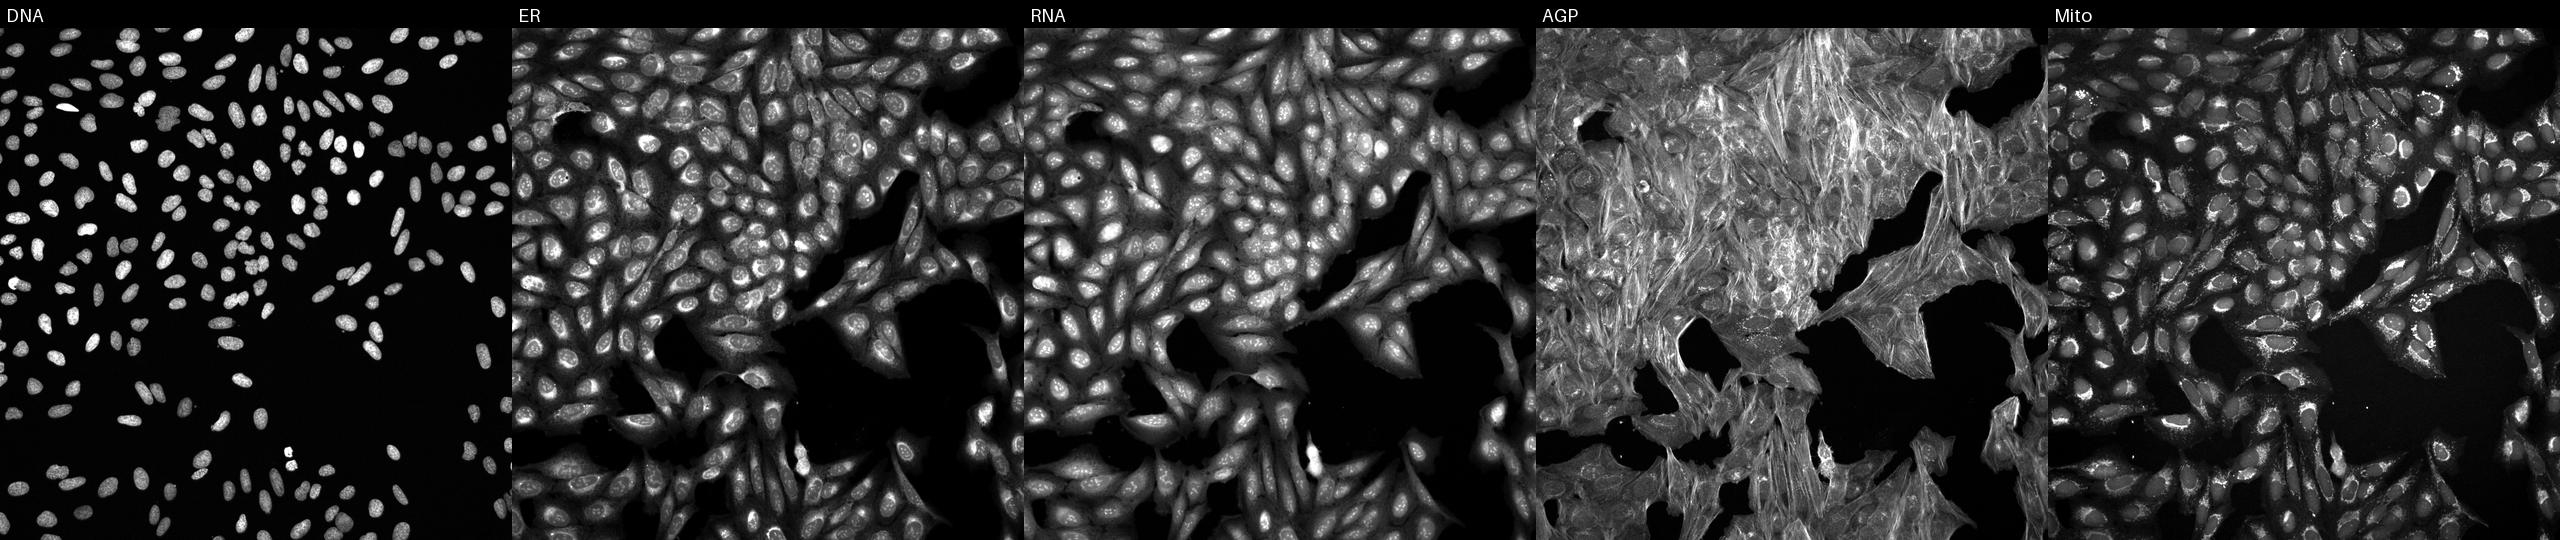
U2OS cells, Cell Painting assay, exposed to a small-molecule compound (JUMP id JCP2022_009346). Panels show, left to right, DNA (nuclei); ER (endoplasmic reticulum); RNA (nucleoli and cytoplasmic RNA); AGP (actin cytoskeleton, Golgi, and plasma membrane); Mito (mitochondria). Each panel is percentile-stretched 16-bit fluorescence. Source 6, plate 110000293083, well N18.